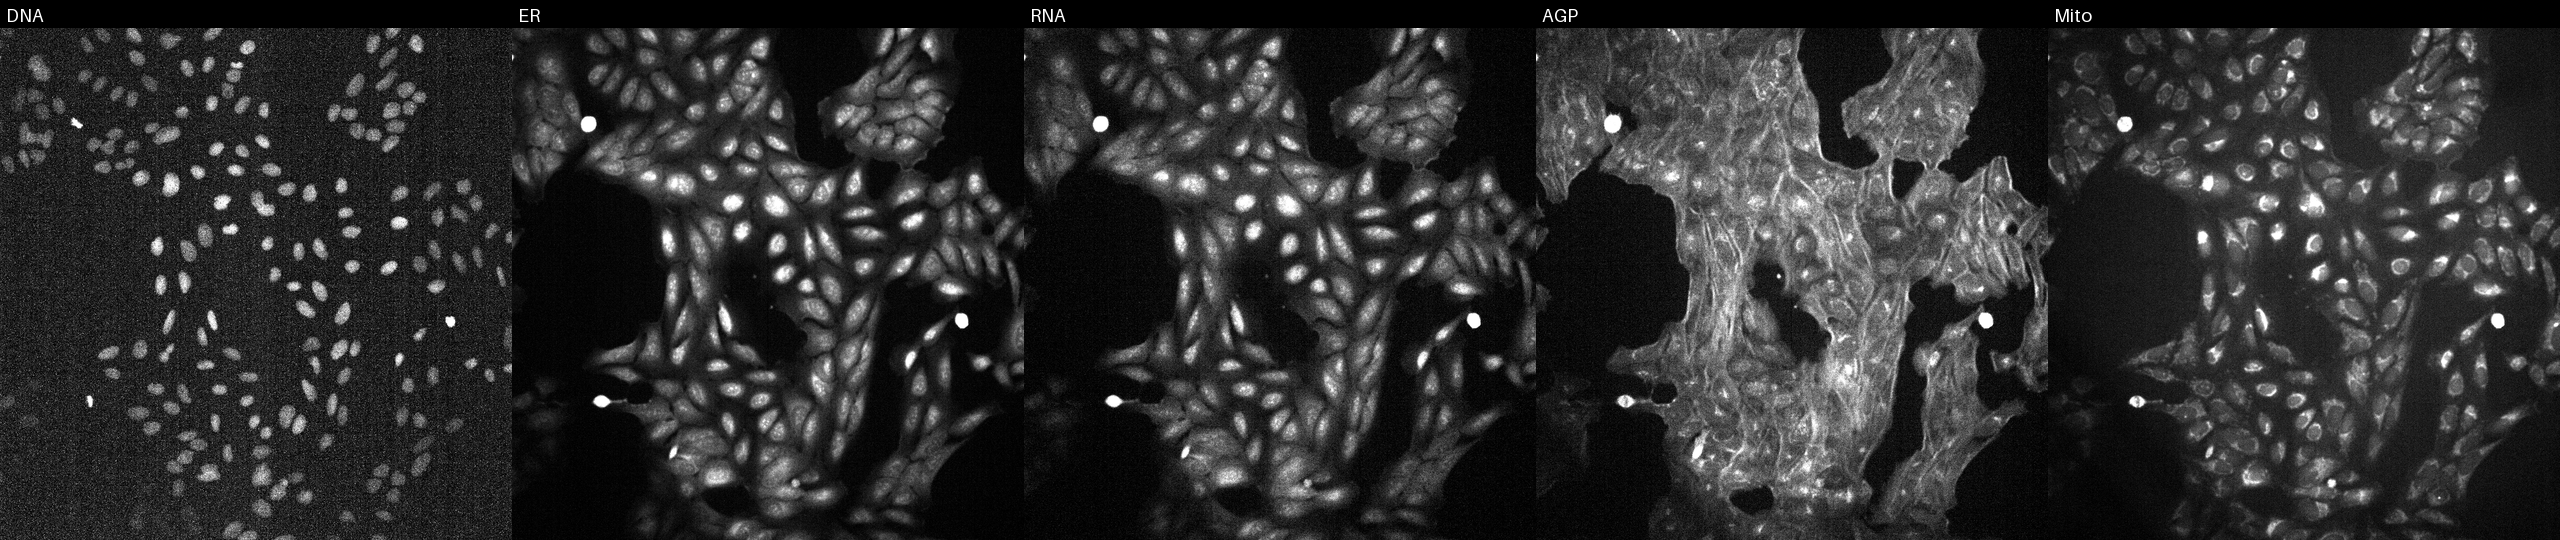
Panels show, left to right, DNA (nuclei); ER (endoplasmic reticulum); RNA (nucleoli and cytoplasmic RNA); AGP (actin cytoskeleton, Golgi, and plasma membrane); Mito (mitochondria). U2OS osteosarcoma cells exposed to a small-molecule compound [SMILES: CCCCCCC(CCC)C(=O)O]. Cell Painting assay, JUMP-CP dataset.